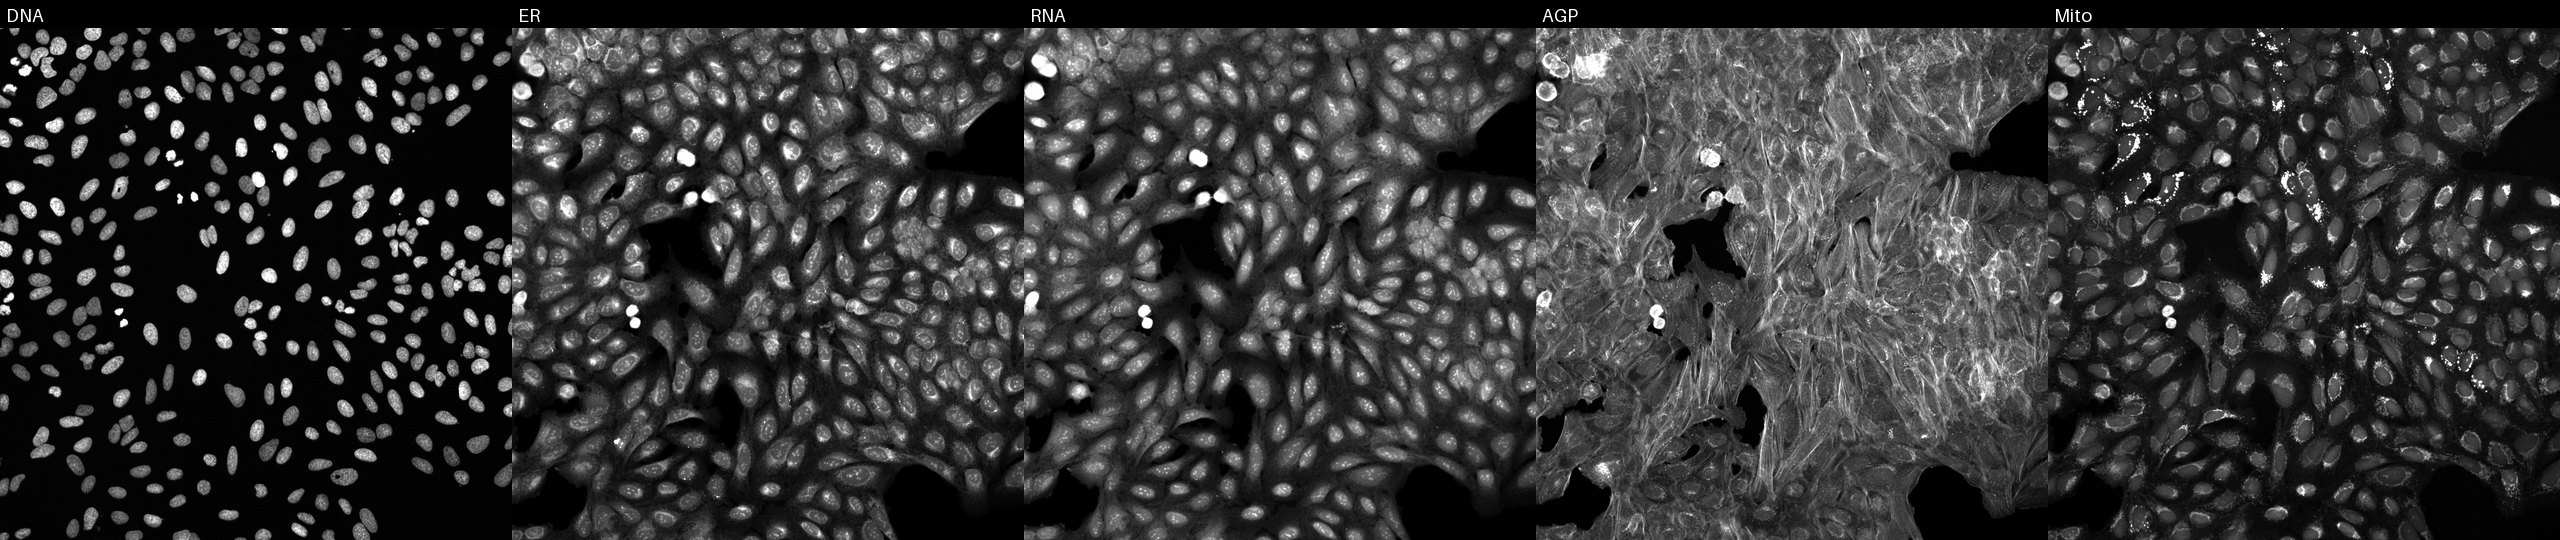
This image strip shows the five Cell Painting channels for a single field of U2OS cells perturbed with a small-molecule compound [SMILES: Cc1ccc(-n2sc(=O)n(Cc3ccc(F)cc3)c2=O)cc1] (JUMP id JCP2022_075930). The five panels, left to right, show Hoechst 33342, concanavalin A, SYTO 14, phalloidin and WGA, MitoTracker. Source 6, plate 110000294901, well C12.